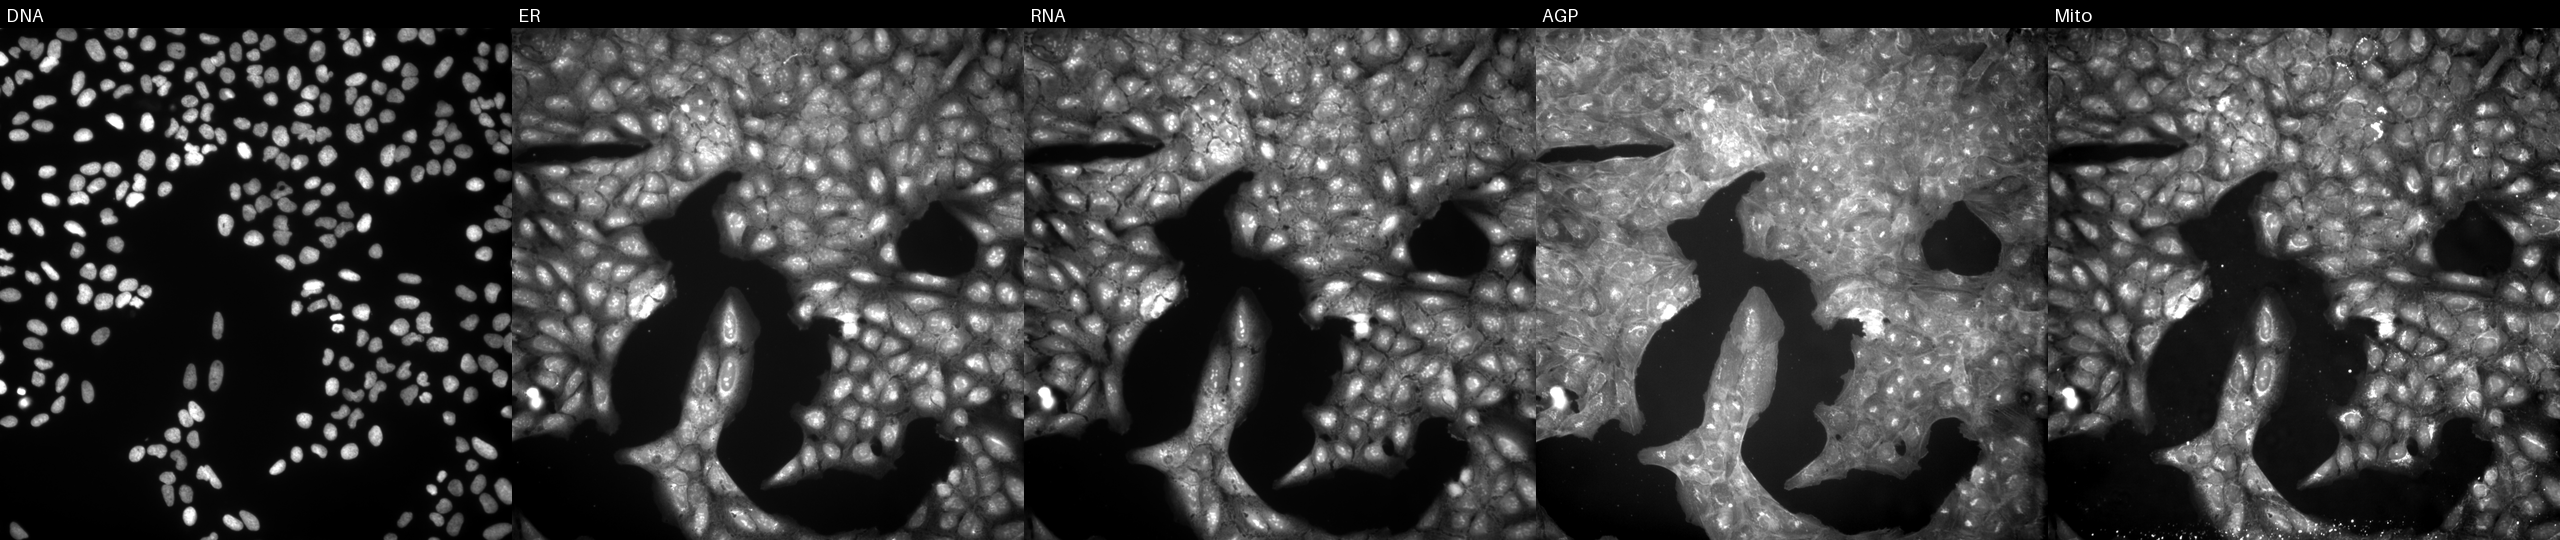
JUMP Cell Painting — COMPOUND plate. U2OS cells treated with a small-molecule compound (InChIKey ZDAXBGSTCIHOHL-UHFFFAOYSA-N) [SMILES: CSc1nsc(SC)c1NC(=O)OC1CCCCC1] (JUMP id JCP2022_112572). Channels (left→right): Hoechst 33342, concanavalin A, SYTO 14, phalloidin and WGA, MitoTracker.